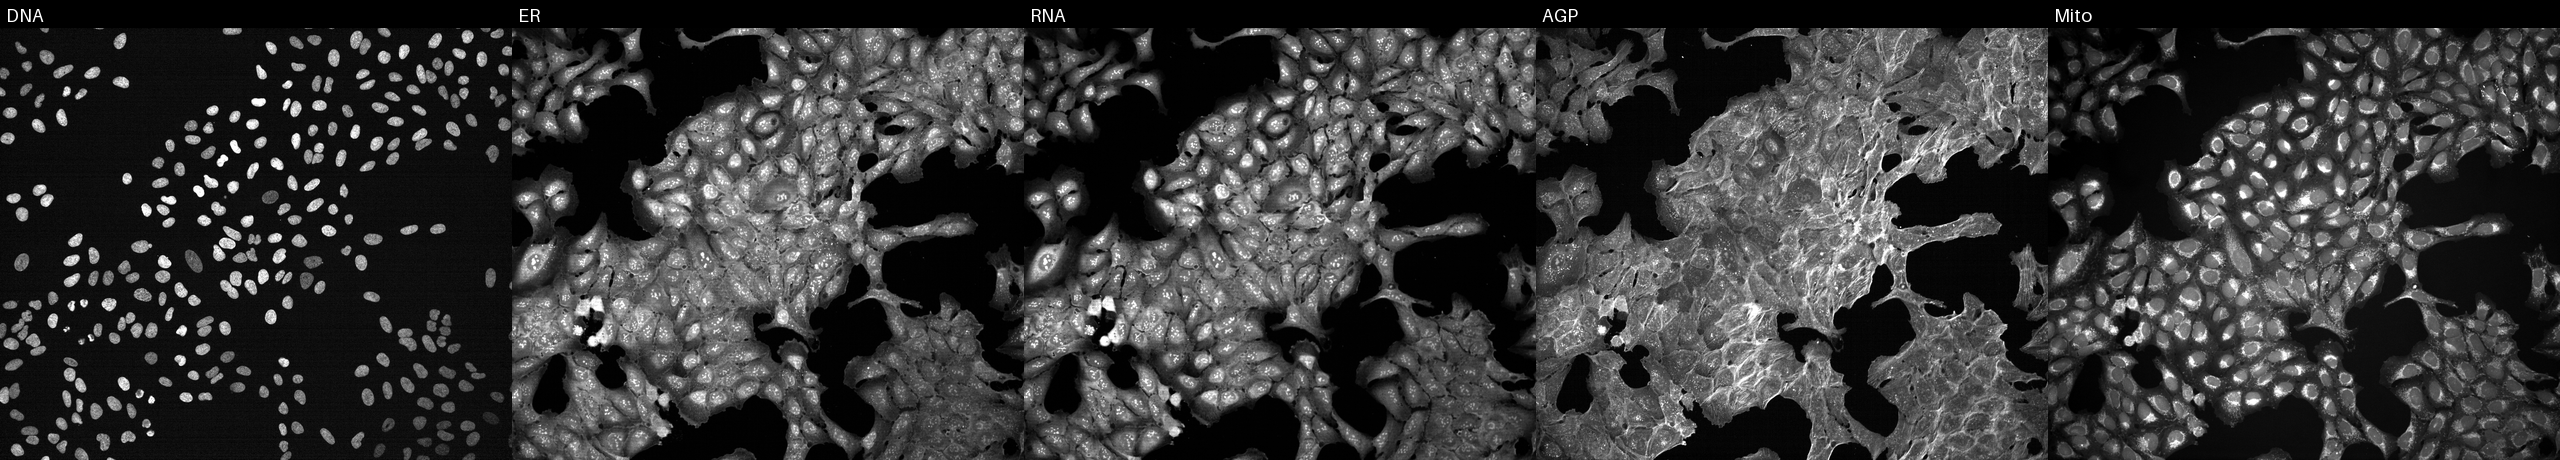
Five-channel Cell Painting image of U2OS cells perturbed with a small-molecule compound (InChIKey ZYGHJZDHTFUPRJ-UHFFFAOYSA-N). Channels (left→right): DNA (nuclei); ER (endoplasmic reticulum); RNA (nucleoli and cytoplasmic RNA); AGP (actin cytoskeleton, Golgi, and plasma membrane); Mito (mitochondria). Source 7, plate CP3-SC1-25, well J18.